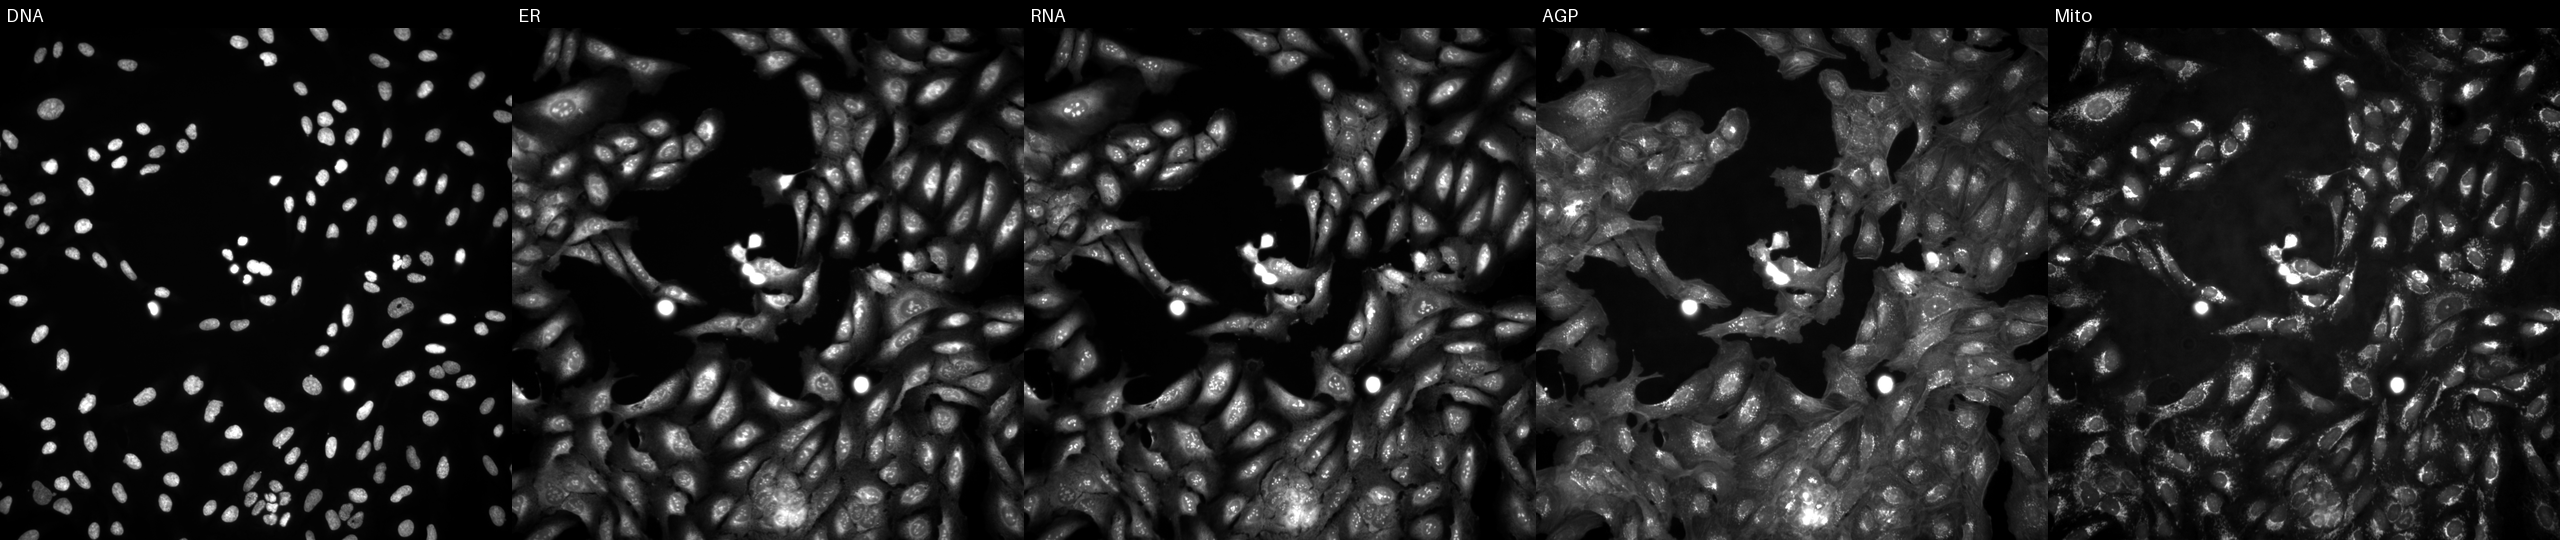
JUMP Cell Painting — ORF plate. U2OS cells in an empty control well (no perturbation) (JUMP id JCP2022_999999). From left to right: Hoechst 33342, concanavalin A, SYTO 14, phalloidin and WGA, MitoTracker. Source 4, plate BR00124793, well F11.